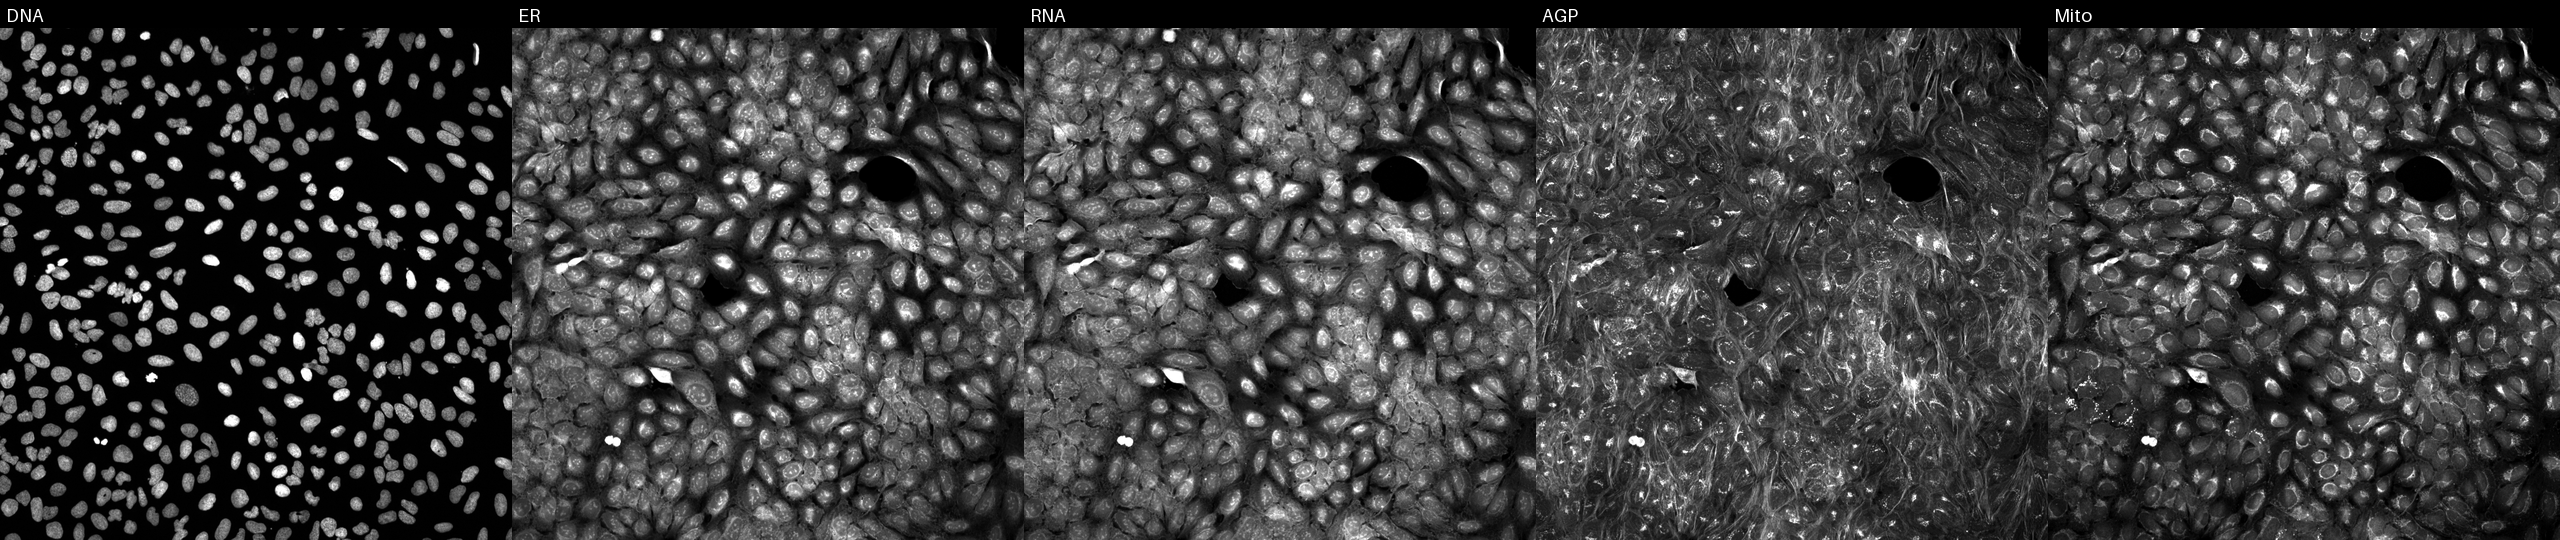
Five-channel Cell Painting image of U2OS cells treated with DMSO vehicle only (negative control). From left to right: DNA, ER, RNA, AGP, and Mito.